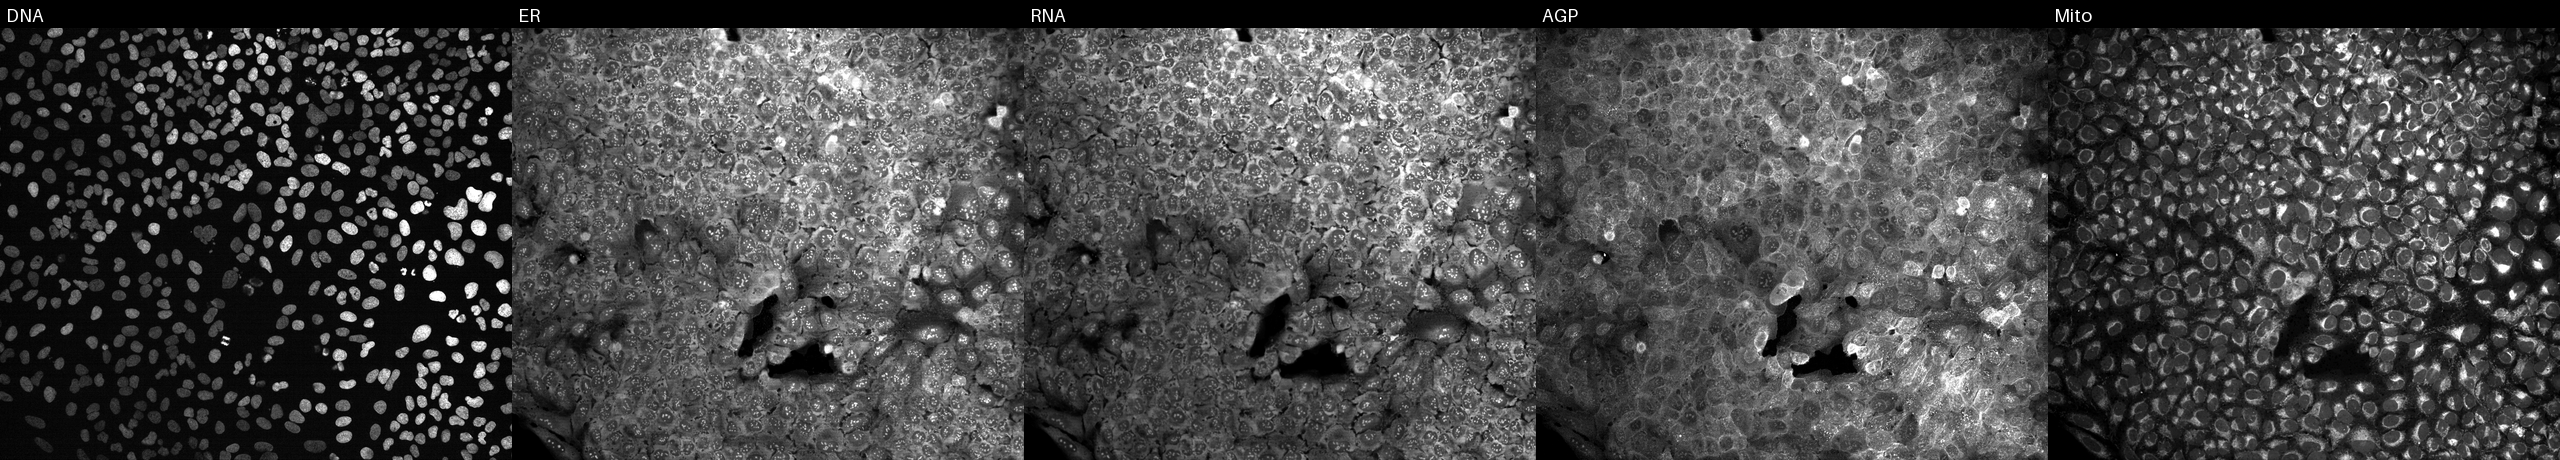
Five-channel Cell Painting image of U2OS cells exposed to DMSO alone as a negative control. Channels (left→right): Hoechst 33342, concanavalin A, SYTO 14, phalloidin and WGA, MitoTracker.